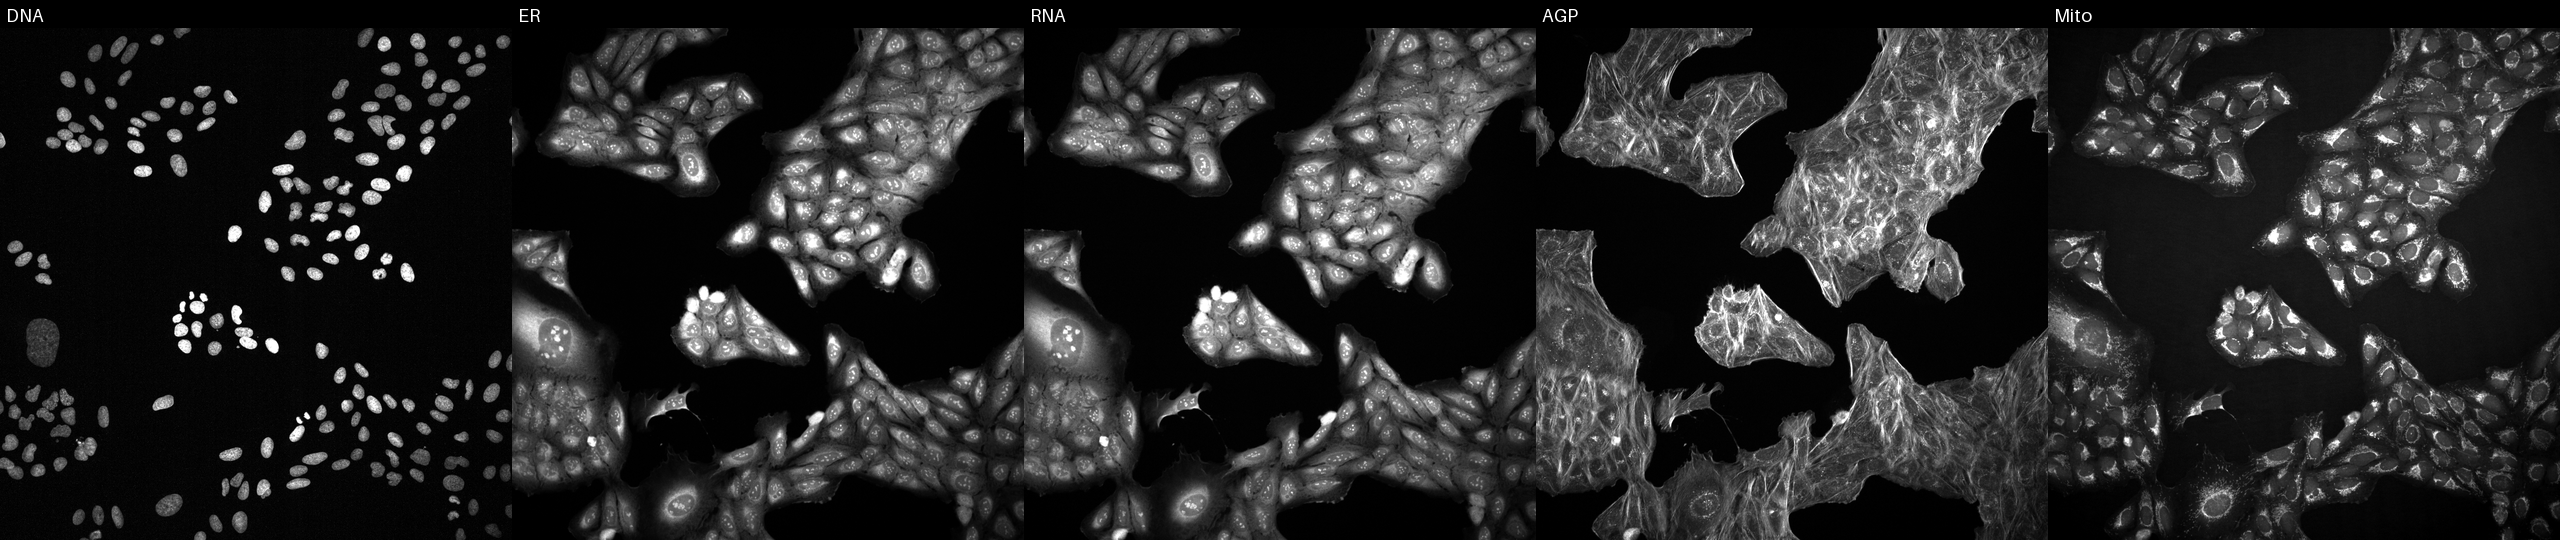
Five-channel Cell Painting image of U2OS cells with an unidentified perturbation (not annotated in JUMP metadata). Channels (left→right): Hoechst 33342, concanavalin A, SYTO 14, phalloidin and WGA, MitoTracker.